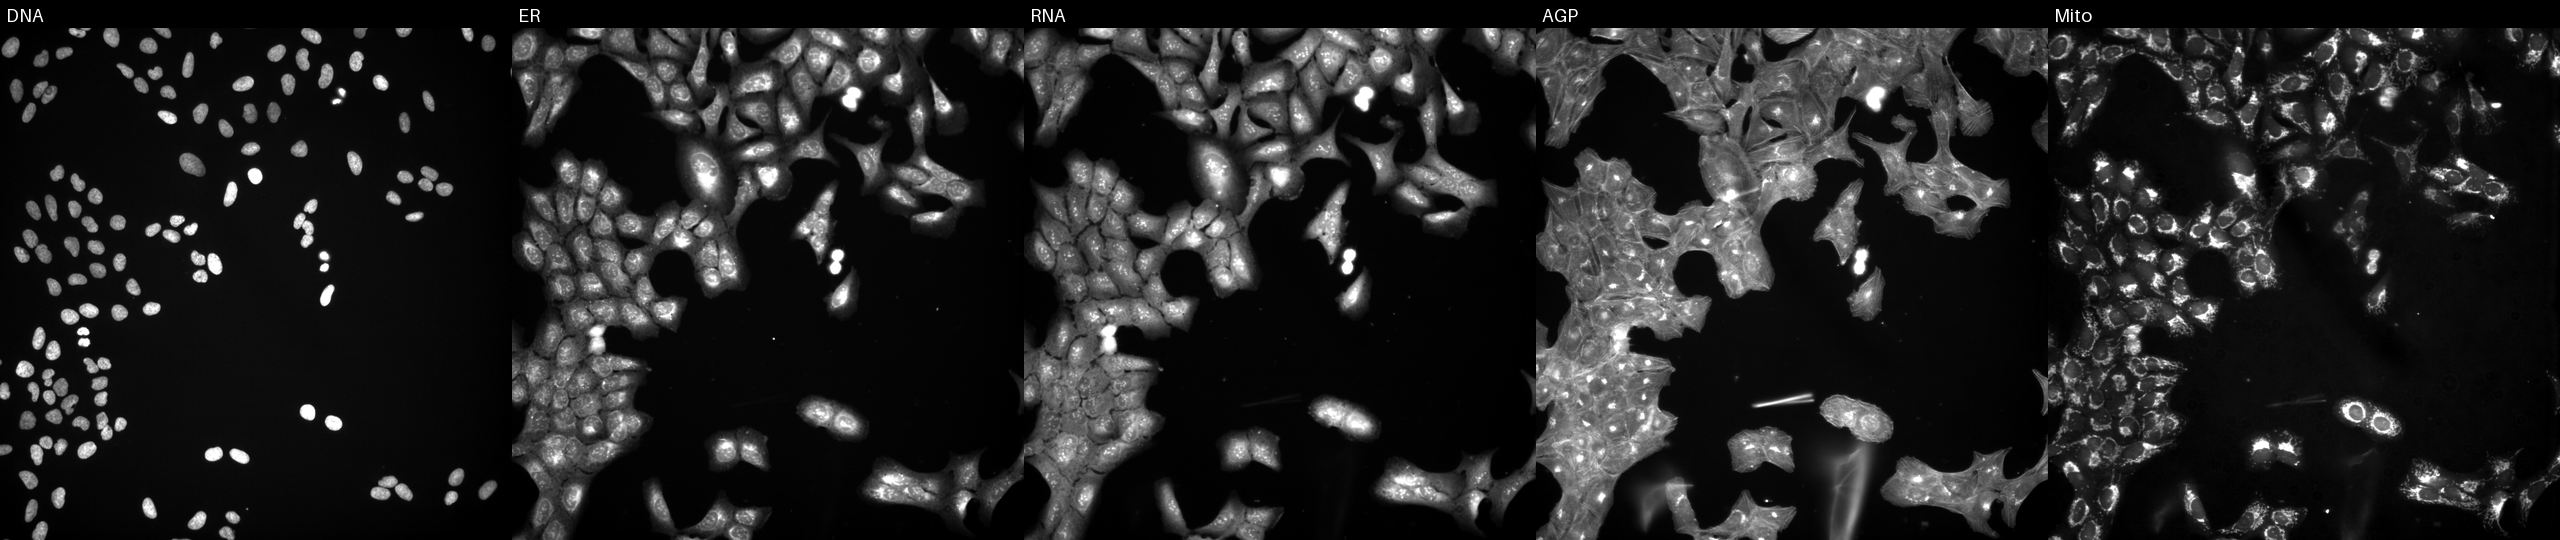
Five-channel Cell Painting image of U2OS cells exposed to a small-molecule compound (InChIKey PDMUGYOXRHVNMO-UHFFFAOYSA-N). The five panels, left to right, show DNA, ER, RNA, AGP, and Mito.